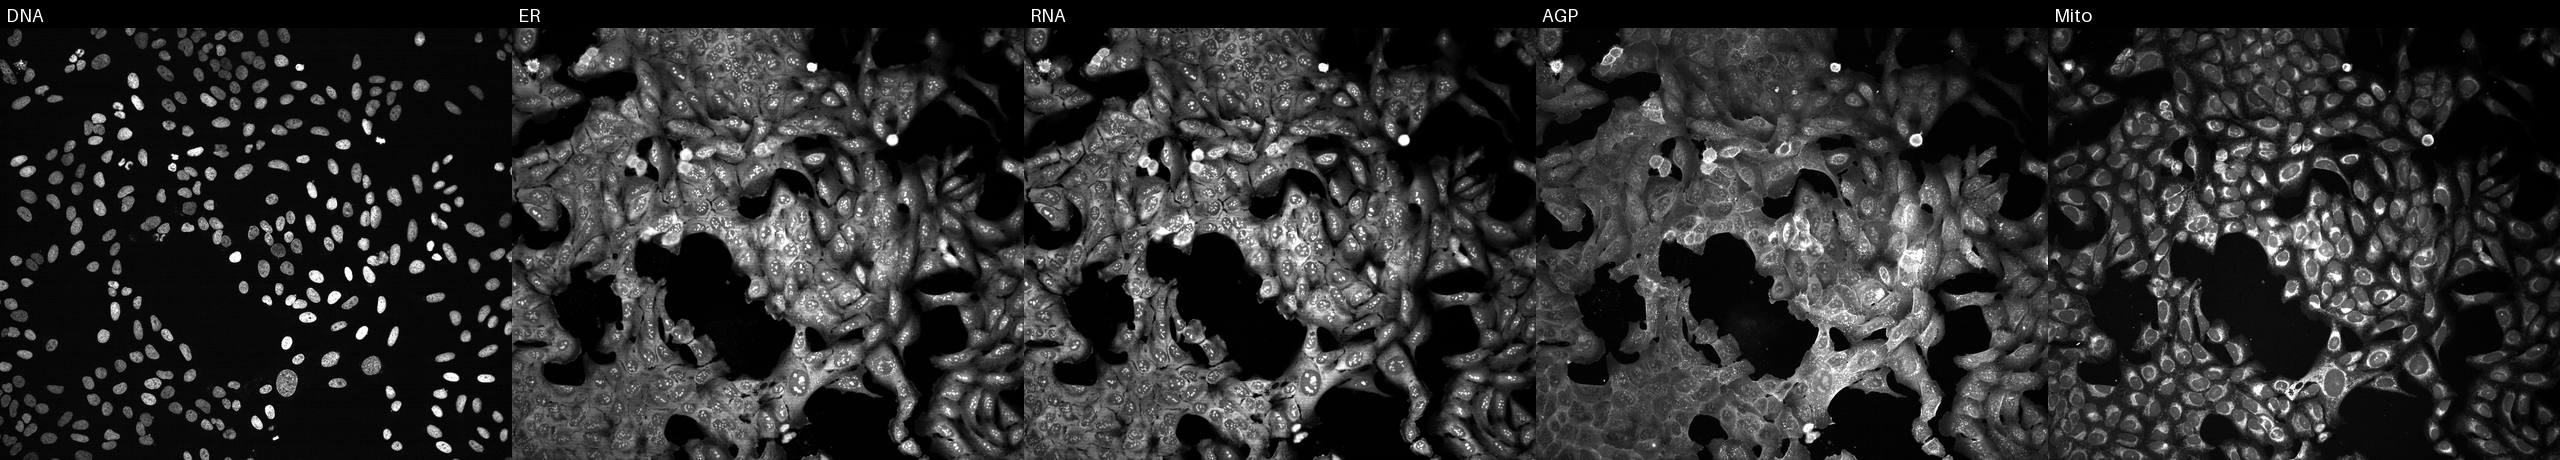
High-content fluorescence microscopy (Cell Painting). Cell line: U2OS. Perturbation: with METAP2 knocked out by CRISPR (JUMP id JCP2022_804138). Panels show, left to right, DNA, ER, RNA, AGP, and Mito. Source 13, plate CP-CC9-R6-19, well L03.